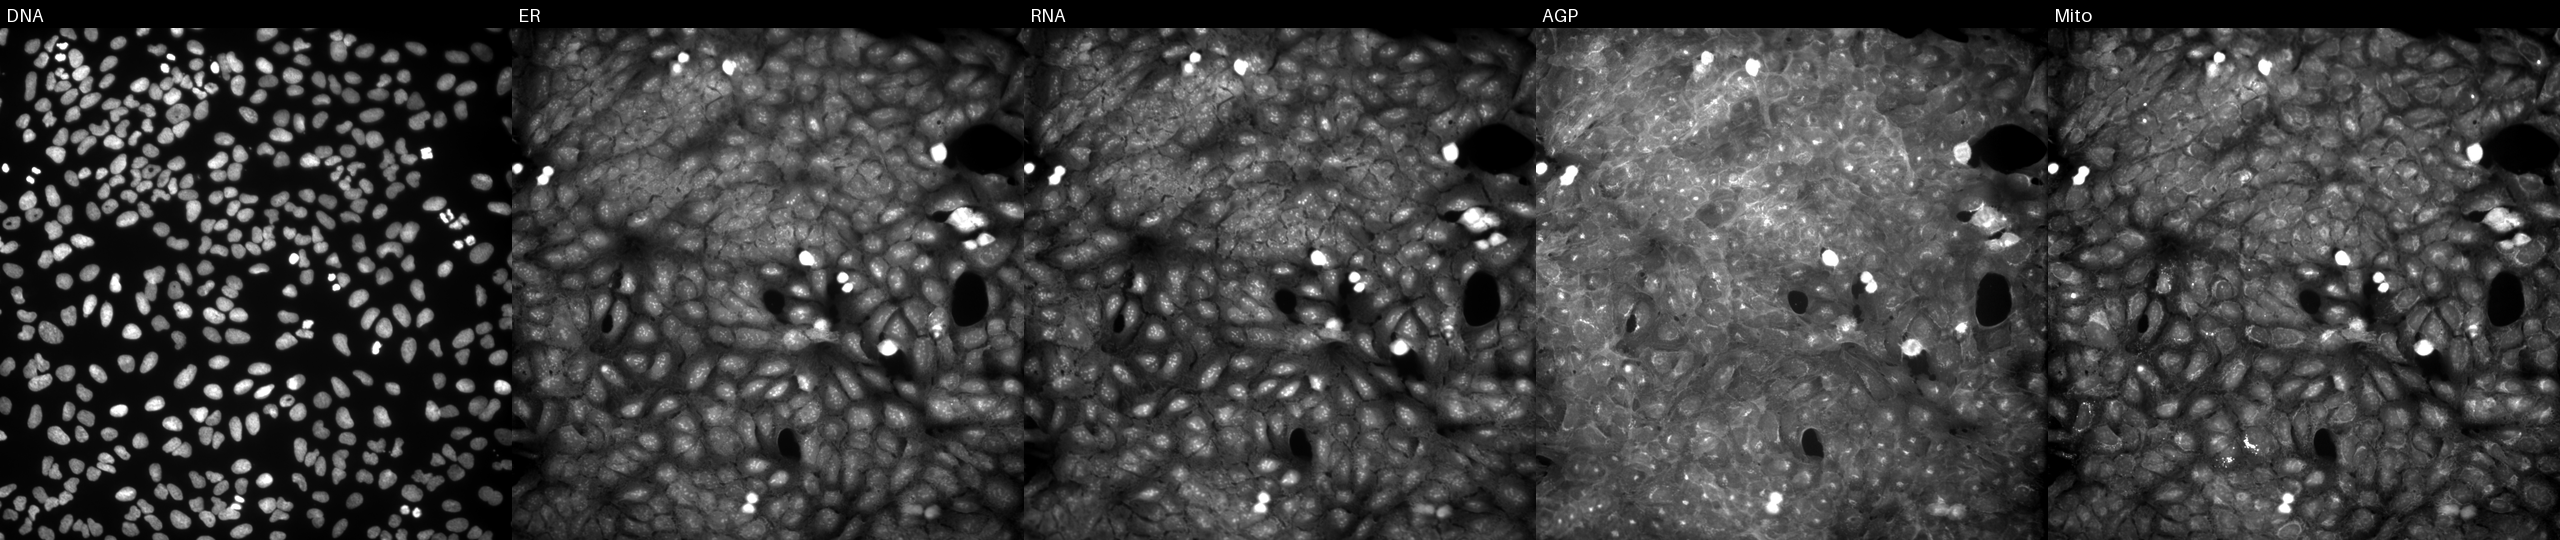
U2OS cells, Cell Painting assay, treated with dexamethasone (positive-control compound). Panels show, left to right, DNA, ER, RNA, AGP, and Mito. Each panel is percentile-stretched 16-bit fluorescence.